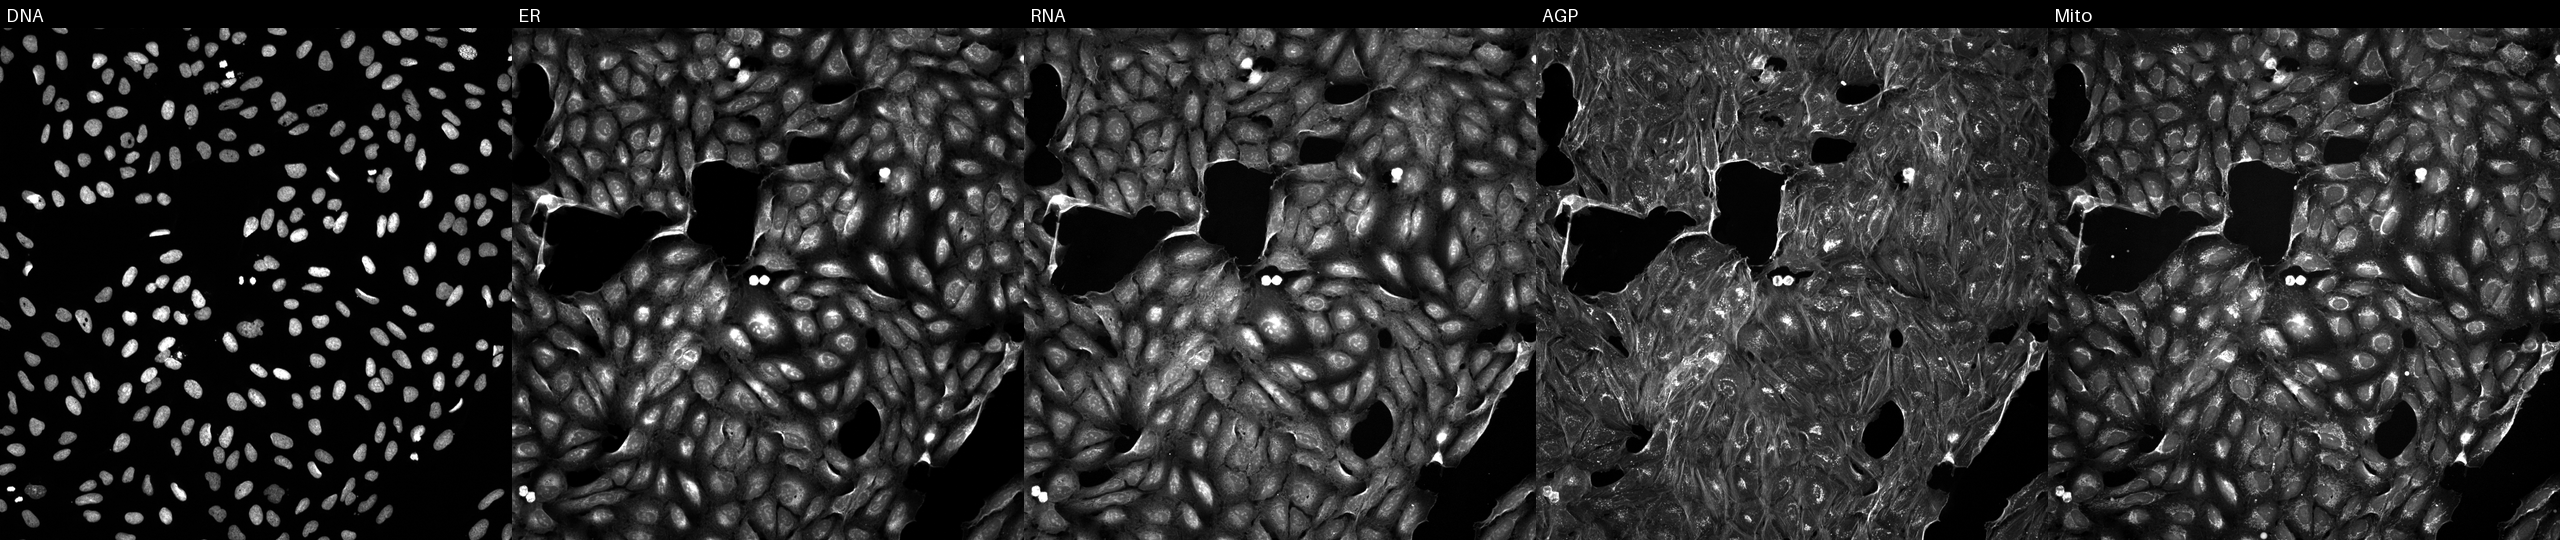
High-content fluorescence microscopy (Cell Painting). Cell line: U2OS. Perturbation: exposed to a small-molecule compound (InChIKey UXUQIRNFBFRPAC-UHFFFAOYSA-N). Panels show, left to right, Hoechst 33342, concanavalin A, SYTO 14, phalloidin and WGA, MitoTracker.